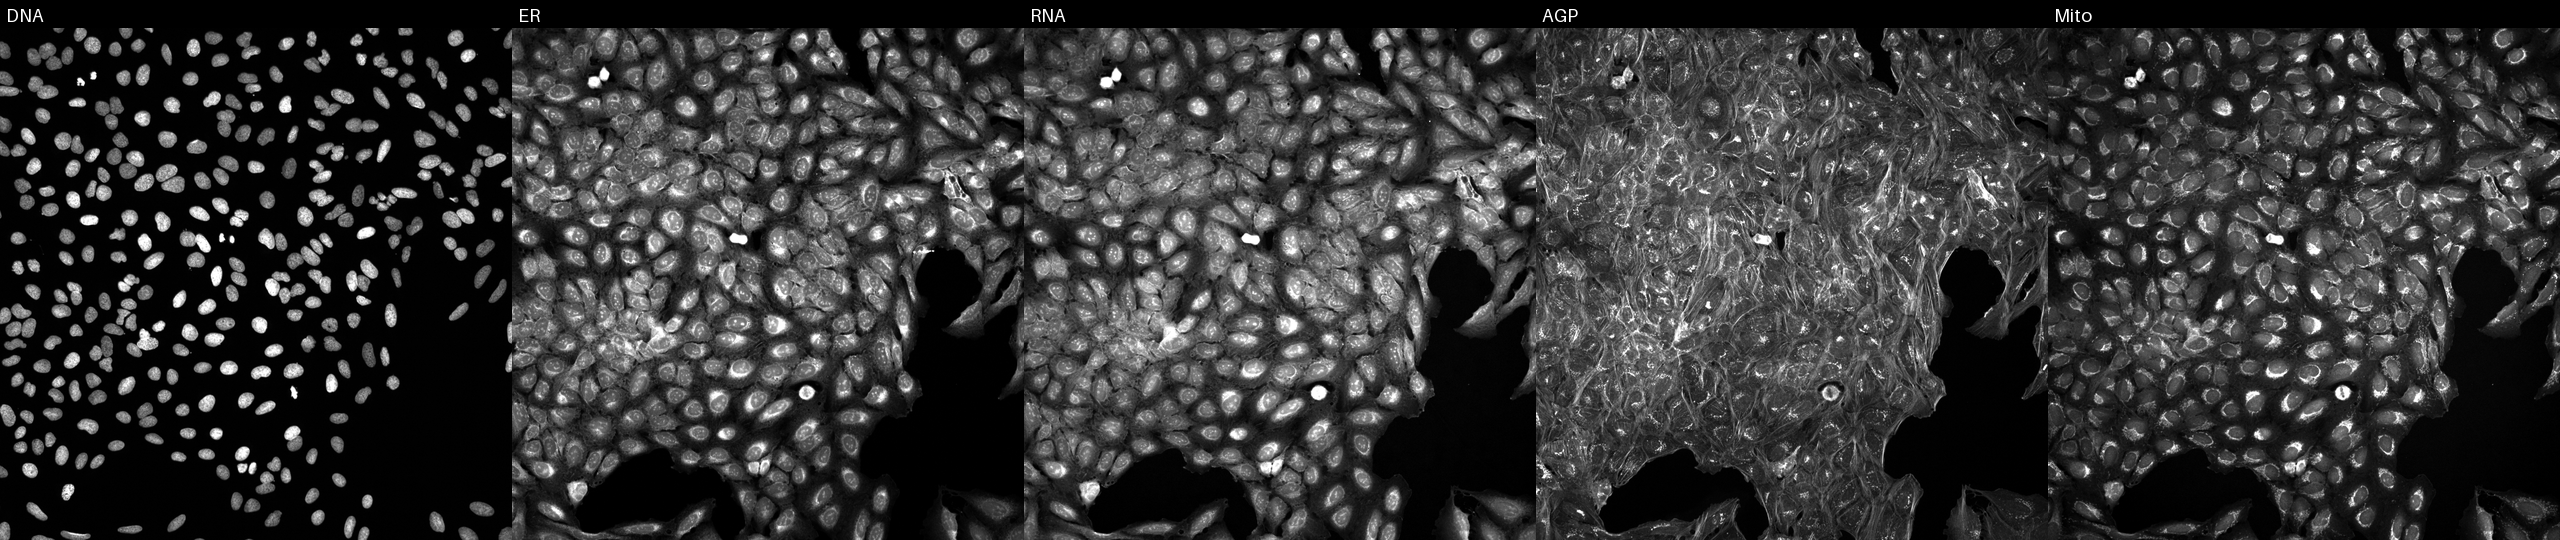
High-content fluorescence microscopy (Cell Painting). Cell line: U2OS. Perturbation: exposed to DMSO alone as a negative control (JUMP id JCP2022_033924). From left to right: Hoechst 33342, concanavalin A, SYTO 14, phalloidin and WGA, MitoTracker. Source 5, plate ACPJUM012, well E13.